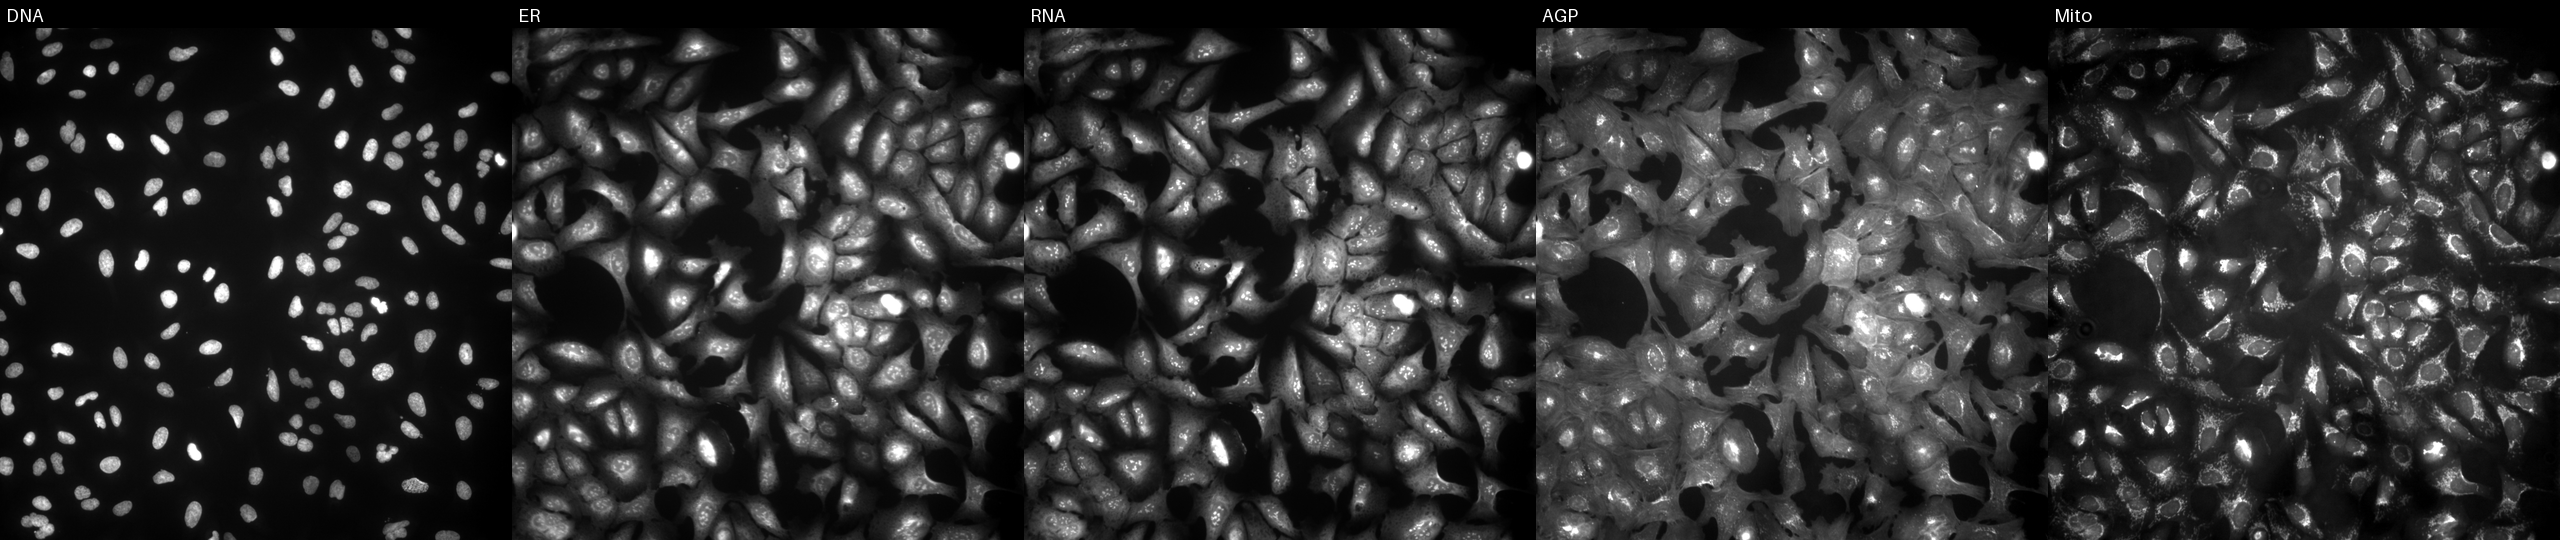
Five-channel Cell Painting image of U2OS cells transduced with an ORF construct for SMAD1 (JUMP id JCP2022_900897). The five panels, left to right, show DNA (nuclei); ER (endoplasmic reticulum); RNA (nucleoli and cytoplasmic RNA); AGP (actin cytoskeleton, Golgi, and plasma membrane); Mito (mitochondria).